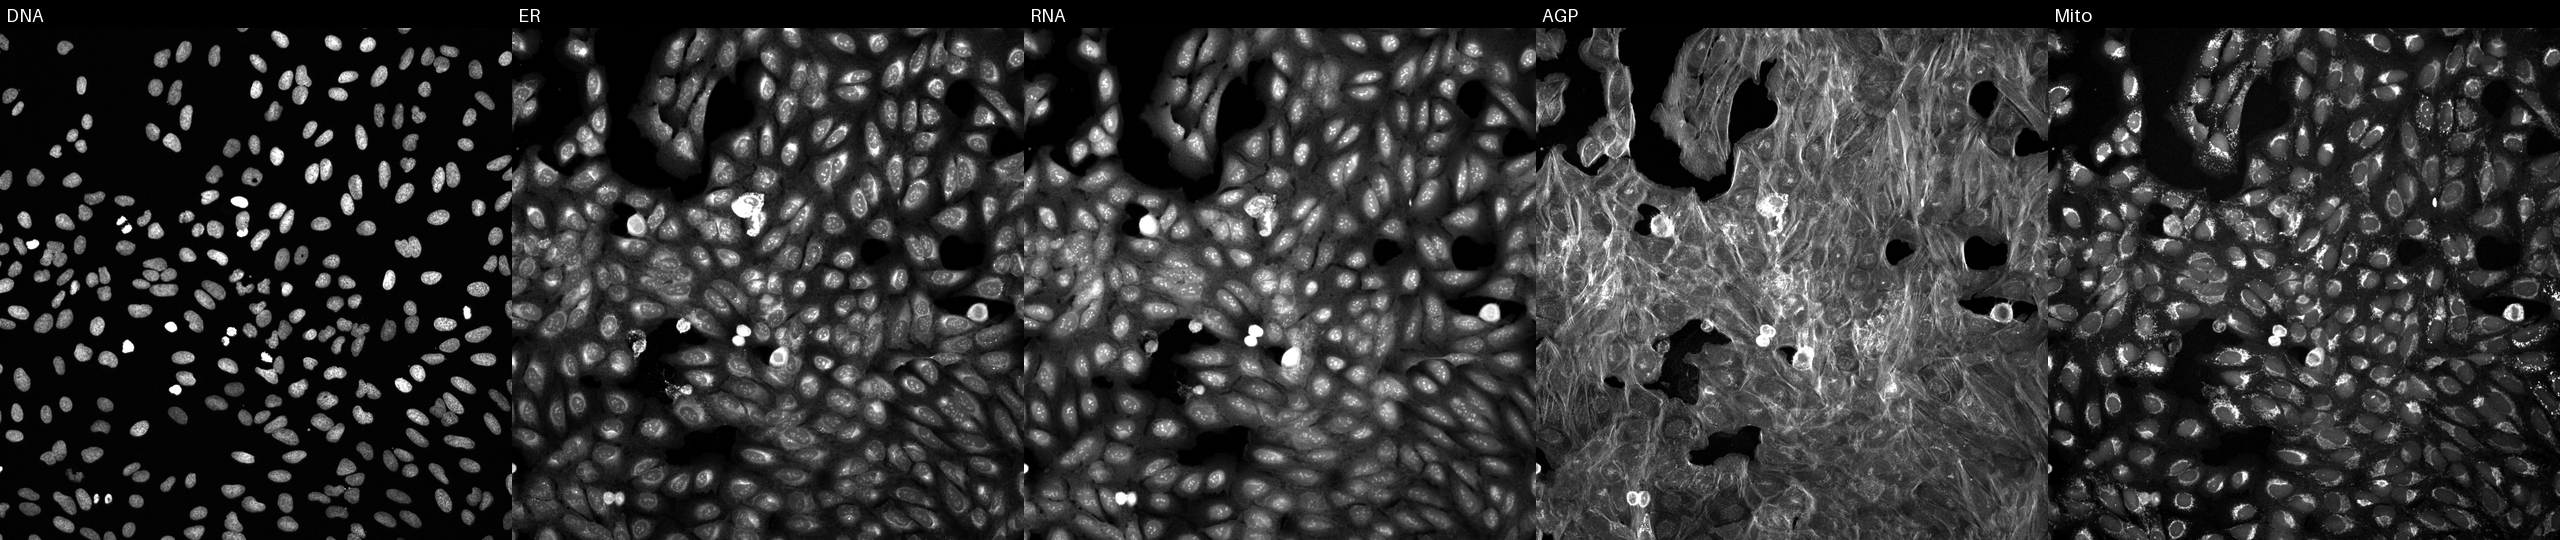
Channels (left→right): Hoechst 33342, concanavalin A, SYTO 14, phalloidin and WGA, MitoTracker. U2OS osteosarcoma cells exposed to DMSO alone as a negative control. Cell Painting assay, JUMP-CP dataset. Source 6, plate 110000293081, well E23.